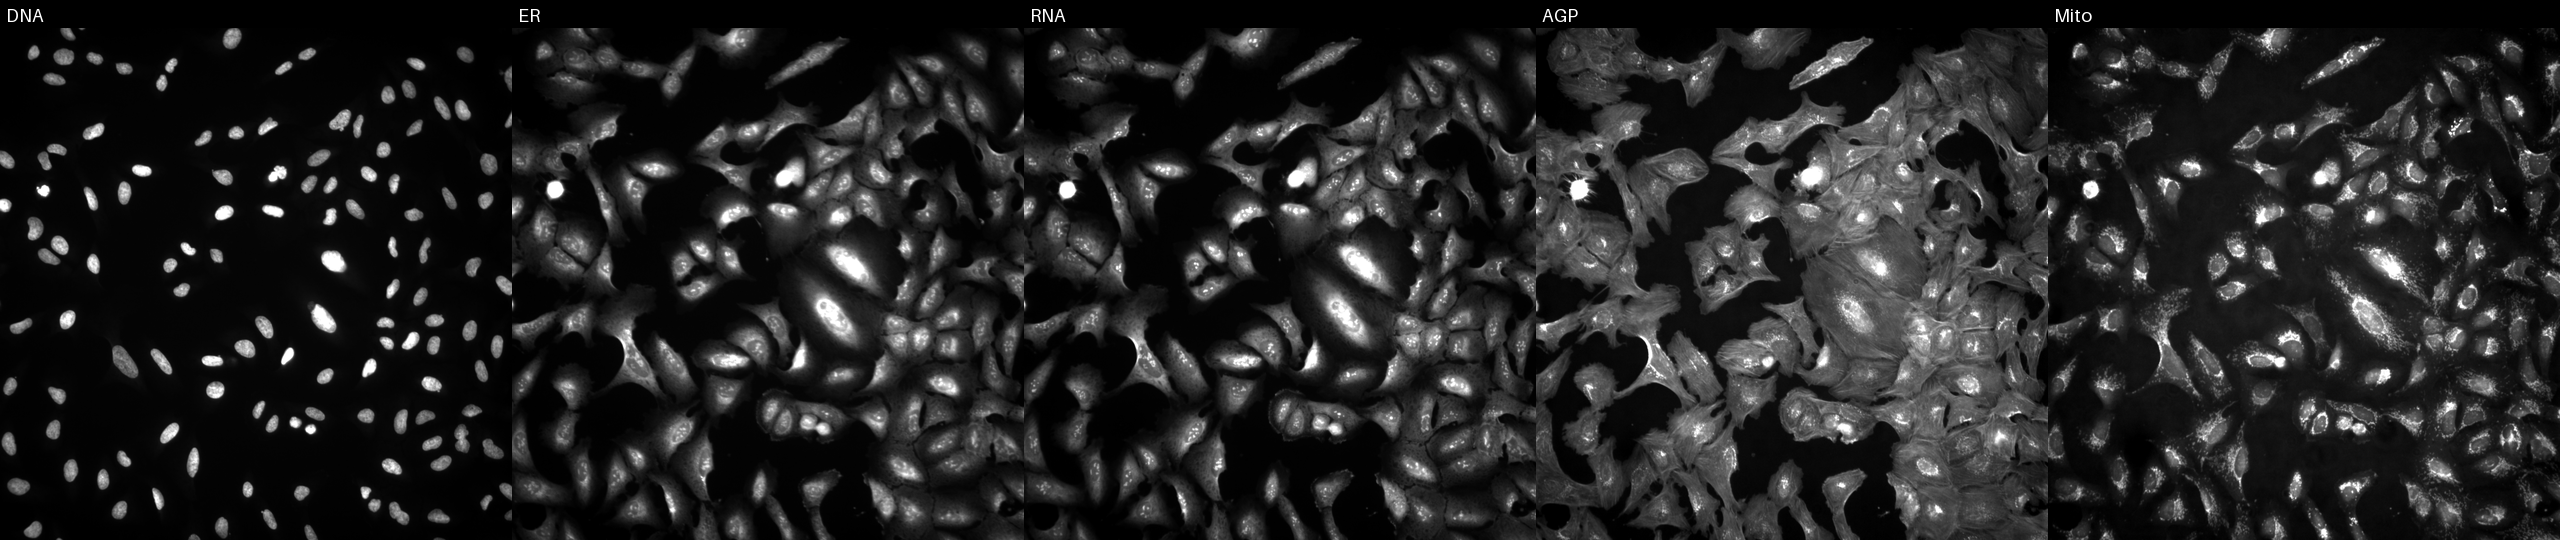
JUMP Cell Painting — ORF plate. U2OS cells overexpressing EEF1B2 via ORF transduction (JUMP id JCP2022_914403). The five panels, left to right, show Hoechst 33342, concanavalin A, SYTO 14, phalloidin and WGA, MitoTracker.